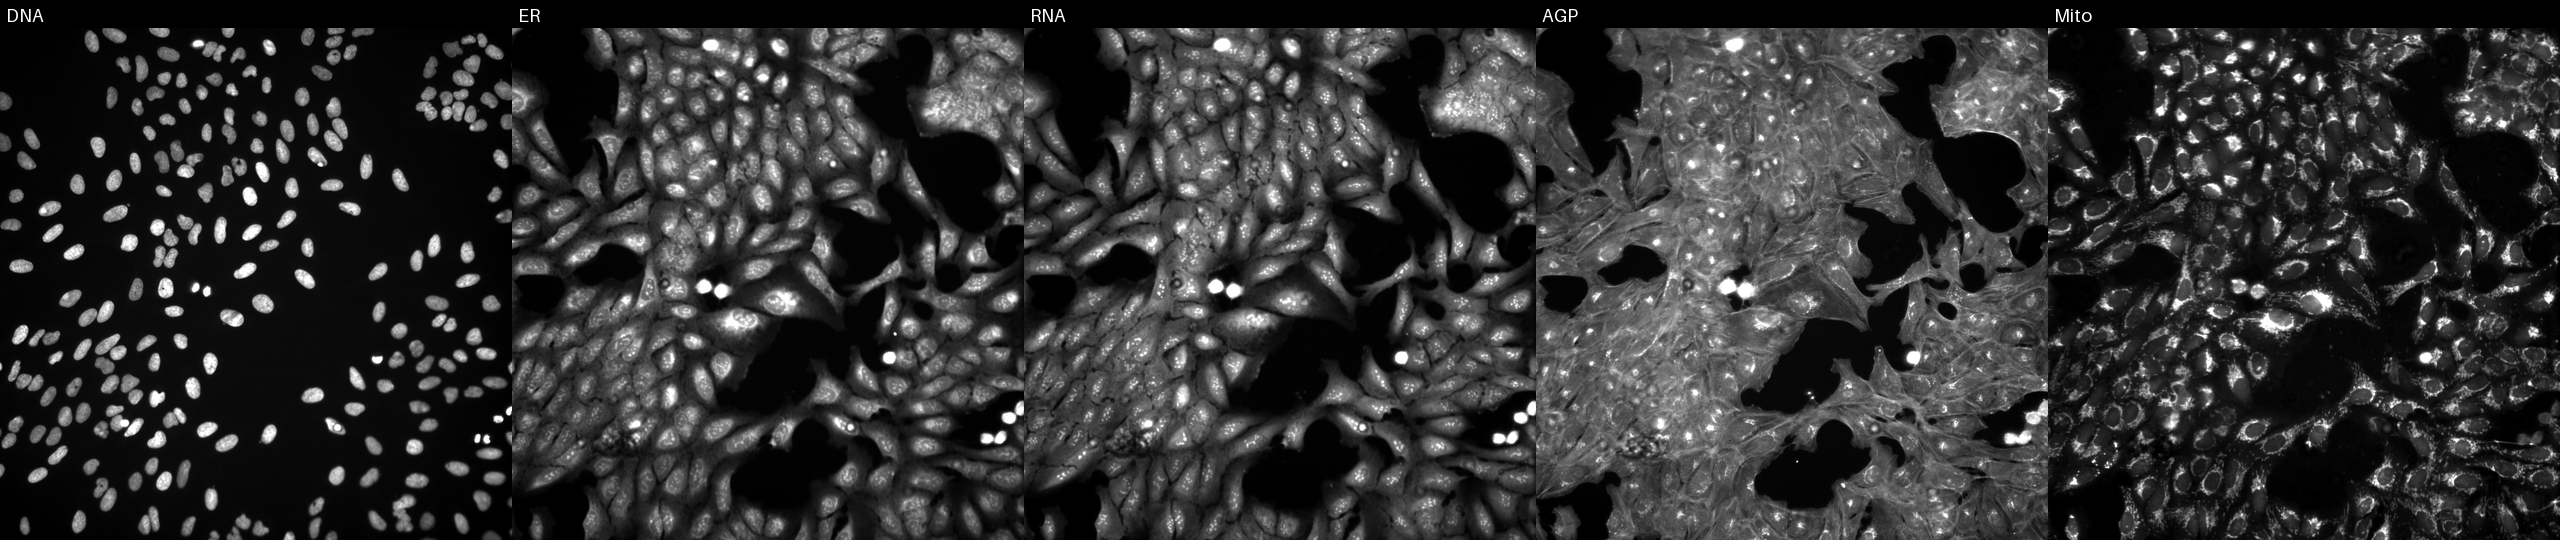
JUMP Cell Painting — TARGET2 plate. U2OS cells treated with a small-molecule compound (InChIKey YYOOFJZTRCPVFD-UHFFFAOYSA-N). Panels show, left to right, Hoechst 33342, concanavalin A, SYTO 14, phalloidin and WGA, MitoTracker.